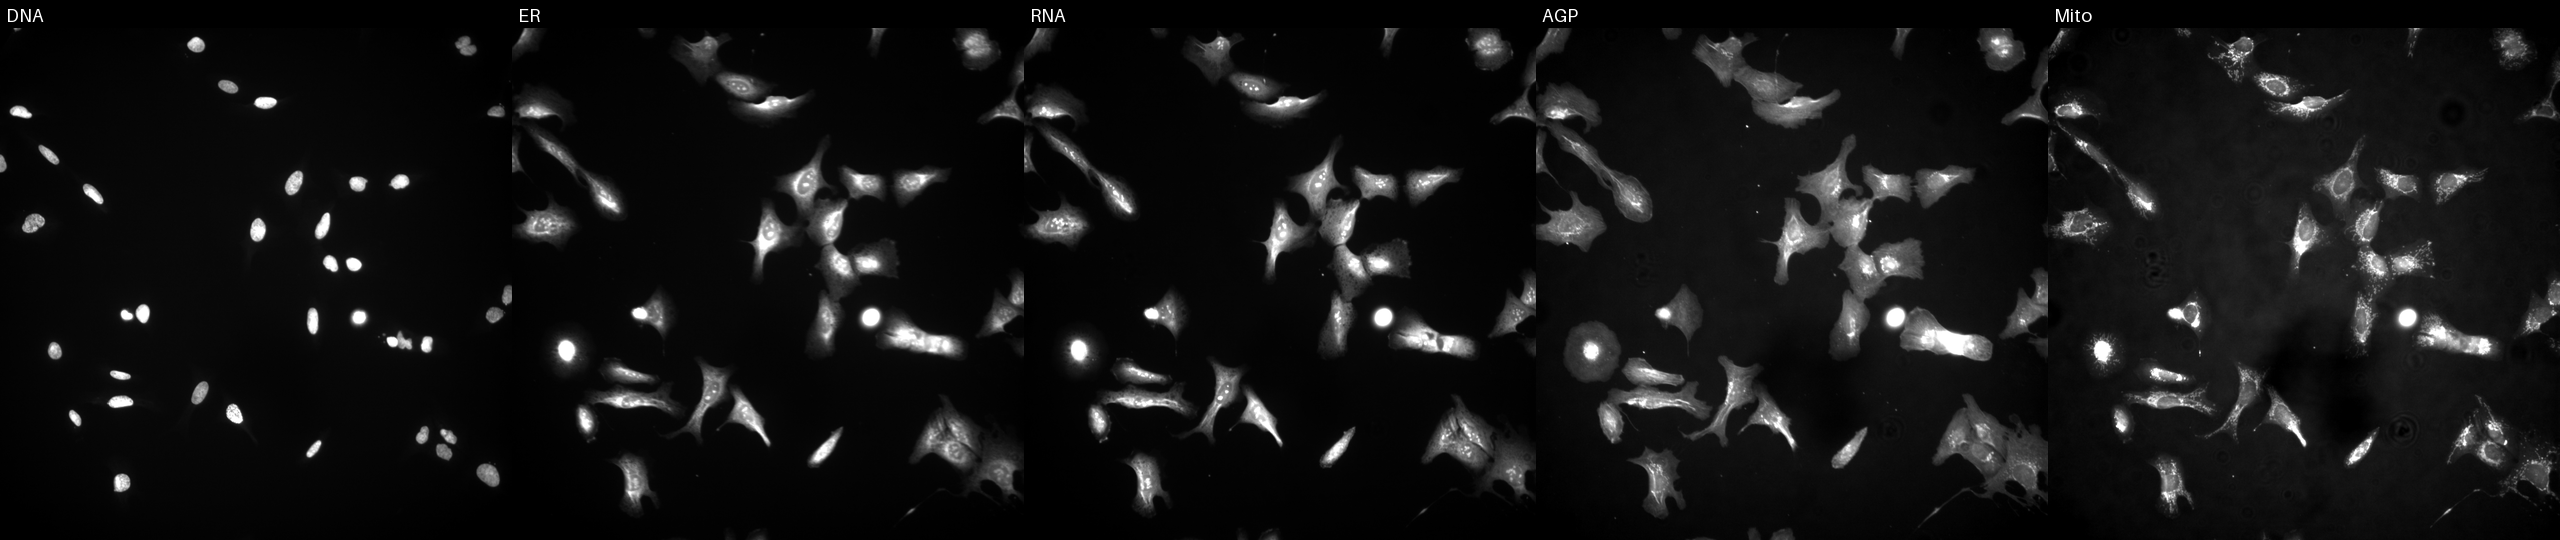
This image strip shows the five Cell Painting channels for a single field of U2OS cells with NPIPA5 overexpressed (ORF). The five panels, left to right, show DNA (nuclei); ER (endoplasmic reticulum); RNA (nucleoli and cytoplasmic RNA); AGP (actin cytoskeleton, Golgi, and plasma membrane); Mito (mitochondria).